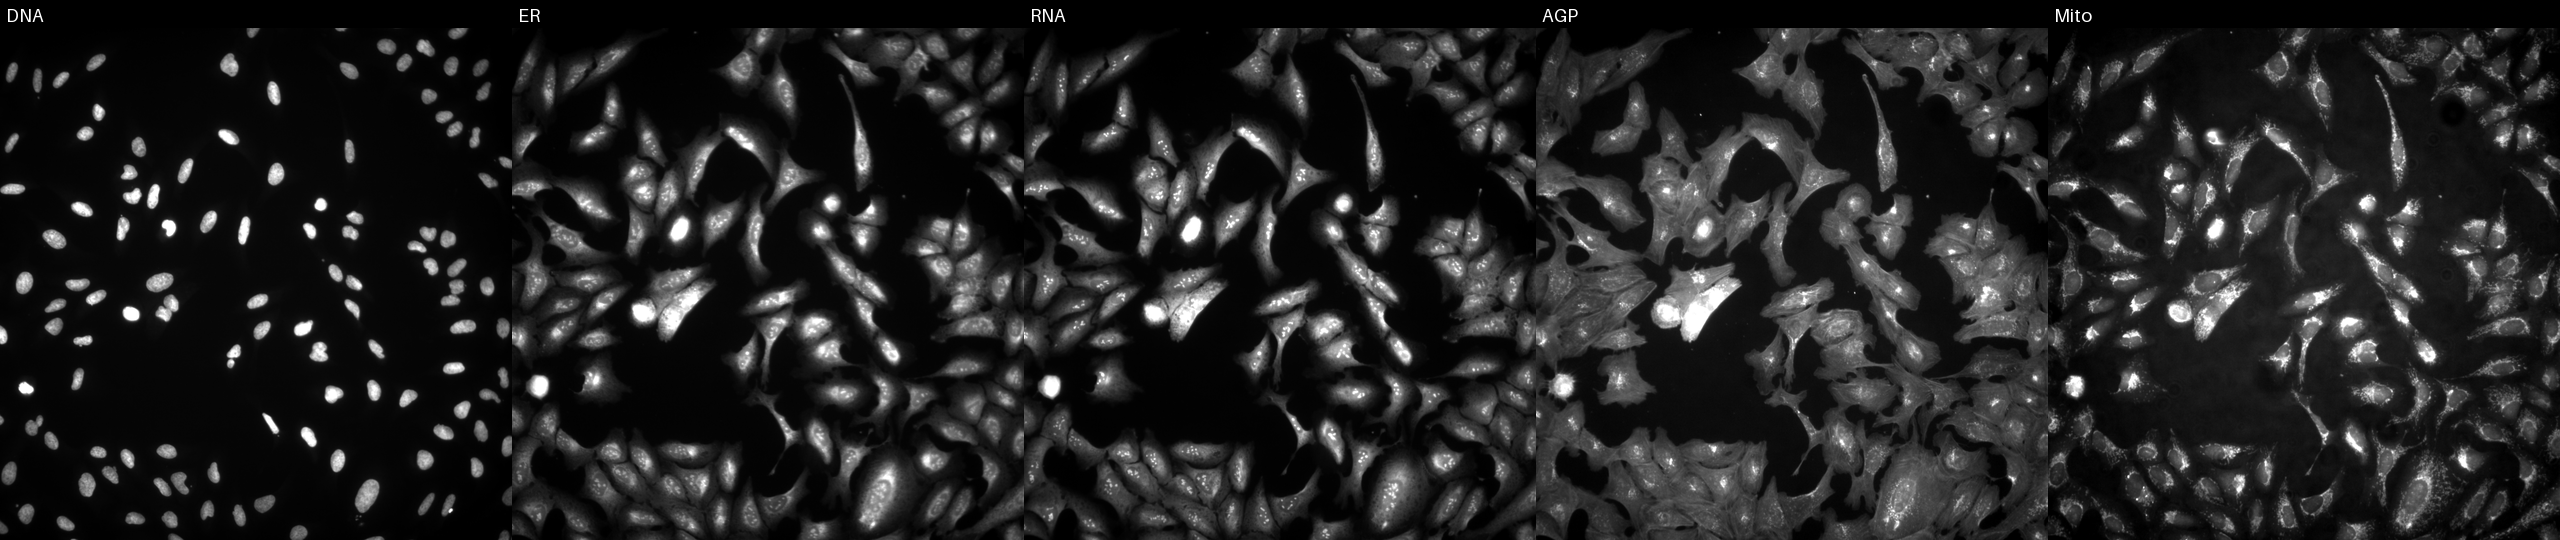
This image strip shows the five Cell Painting channels for a single field of U2OS cells untreated (empty-well control). Panels show, left to right, DNA (nuclei); ER (endoplasmic reticulum); RNA (nucleoli and cytoplasmic RNA); AGP (actin cytoskeleton, Golgi, and plasma membrane); Mito (mitochondria).